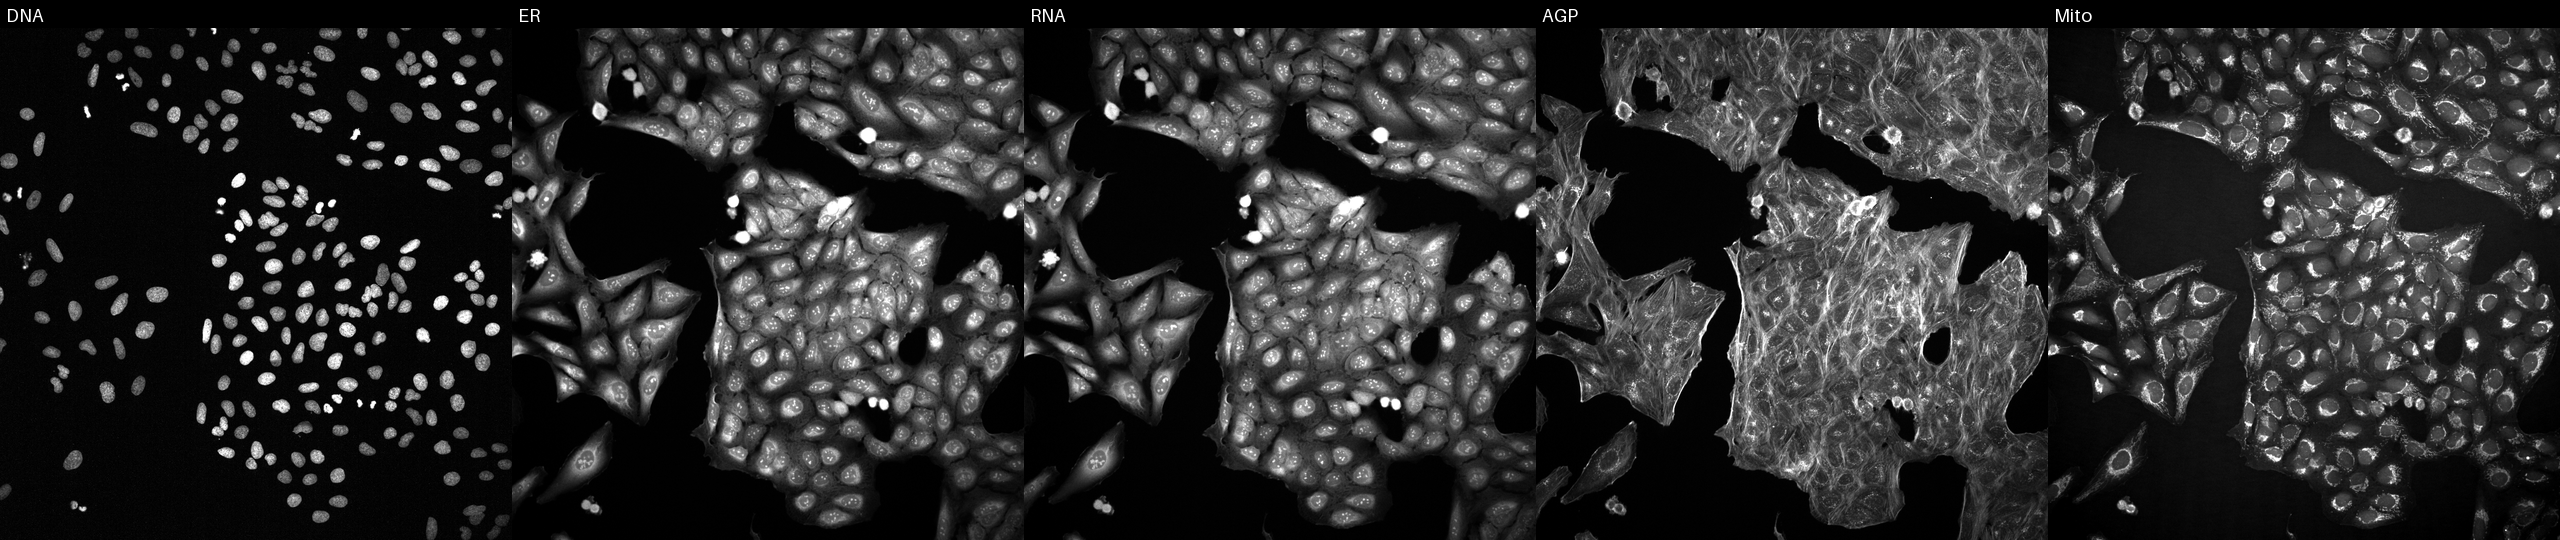
JUMP Cell Painting — TARGET2 plate. U2OS cells exposed to a small-molecule compound (InChIKey SQMWSBKSHWARHU-UHFFFAOYSA-N) (JUMP id JCP2022_084963). Panels show, left to right, DNA, ER, RNA, AGP, and Mito. Source 2, plate 1053600674, well E15.